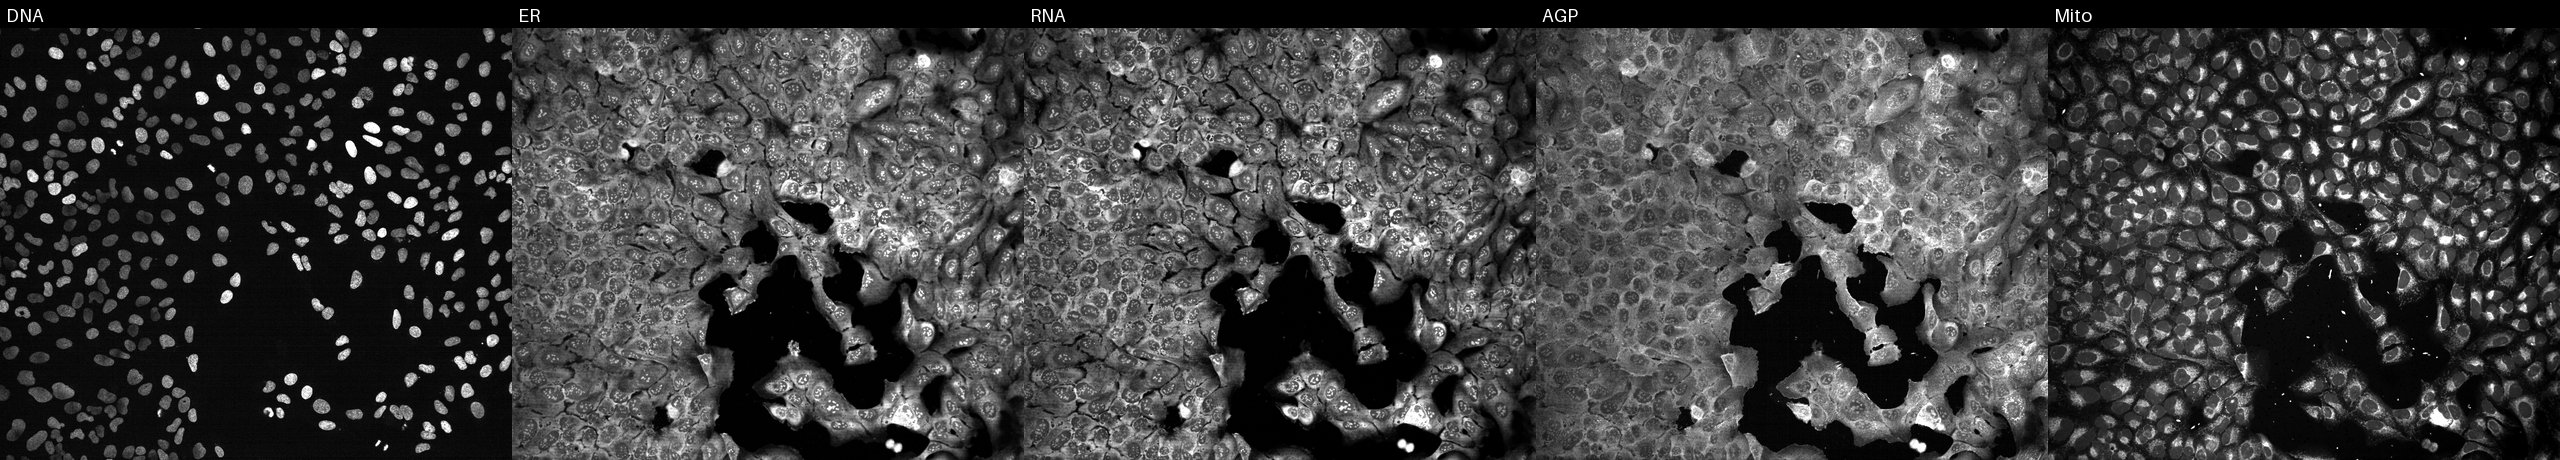
Five-channel Cell Painting image of U2OS cells CRISPR-edited to disrupt ABCC2 (JUMP id JCP2022_800044). From left to right: Hoechst 33342, concanavalin A, SYTO 14, phalloidin and WGA, MitoTracker.